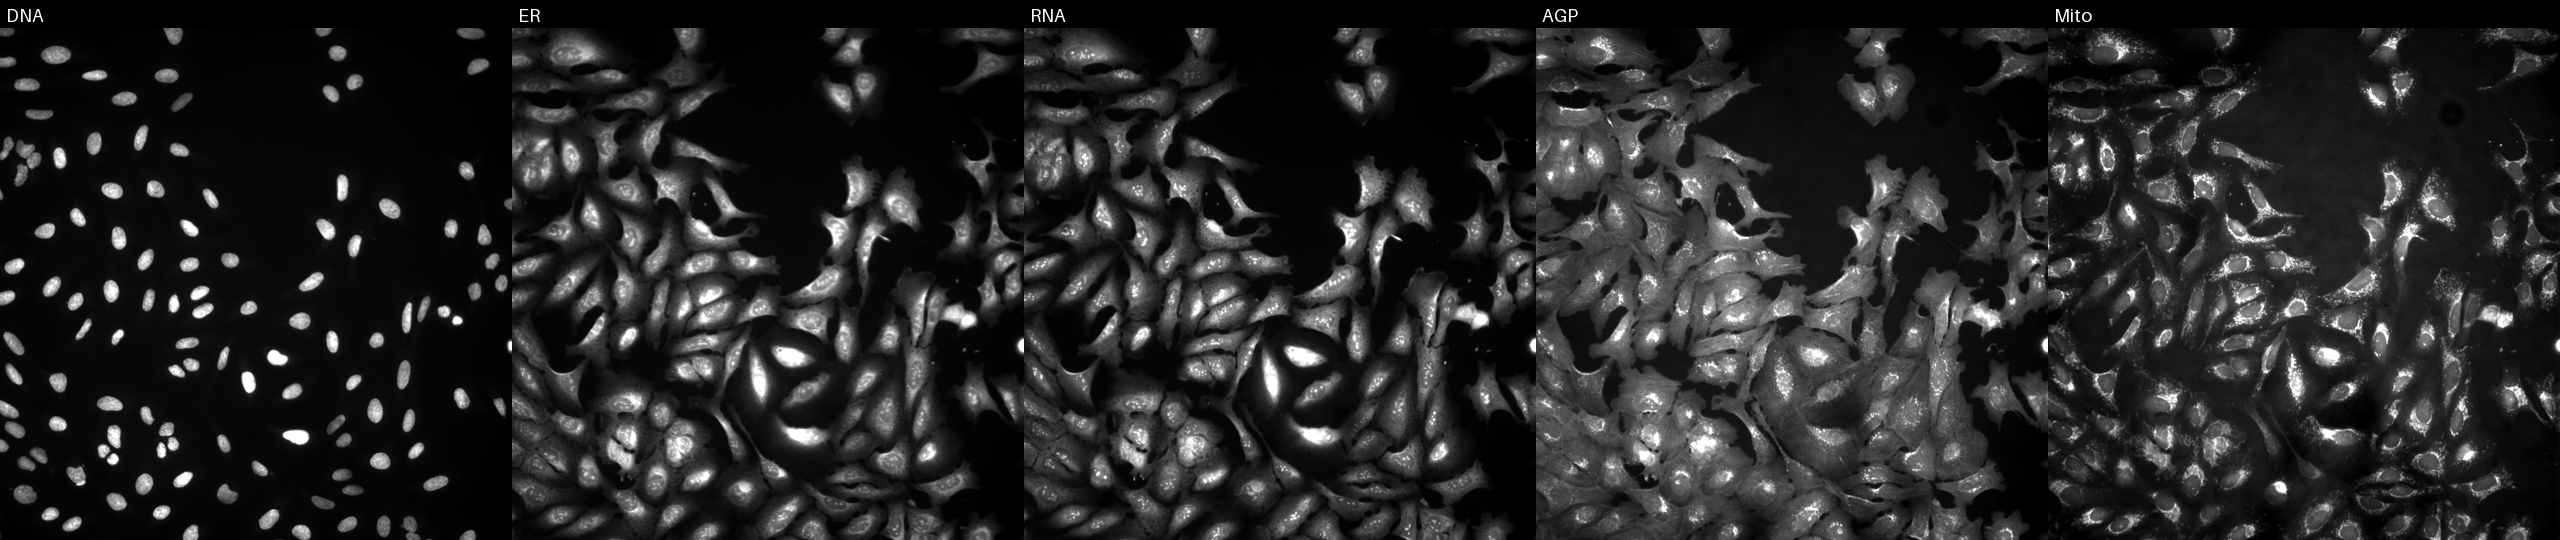
This image strip shows the five Cell Painting channels for a single field of U2OS cells with ENTPD4 overexpressed (ORF) (JUMP id JCP2022_910626). The five panels, left to right, show DNA, ER, RNA, AGP, and Mito.